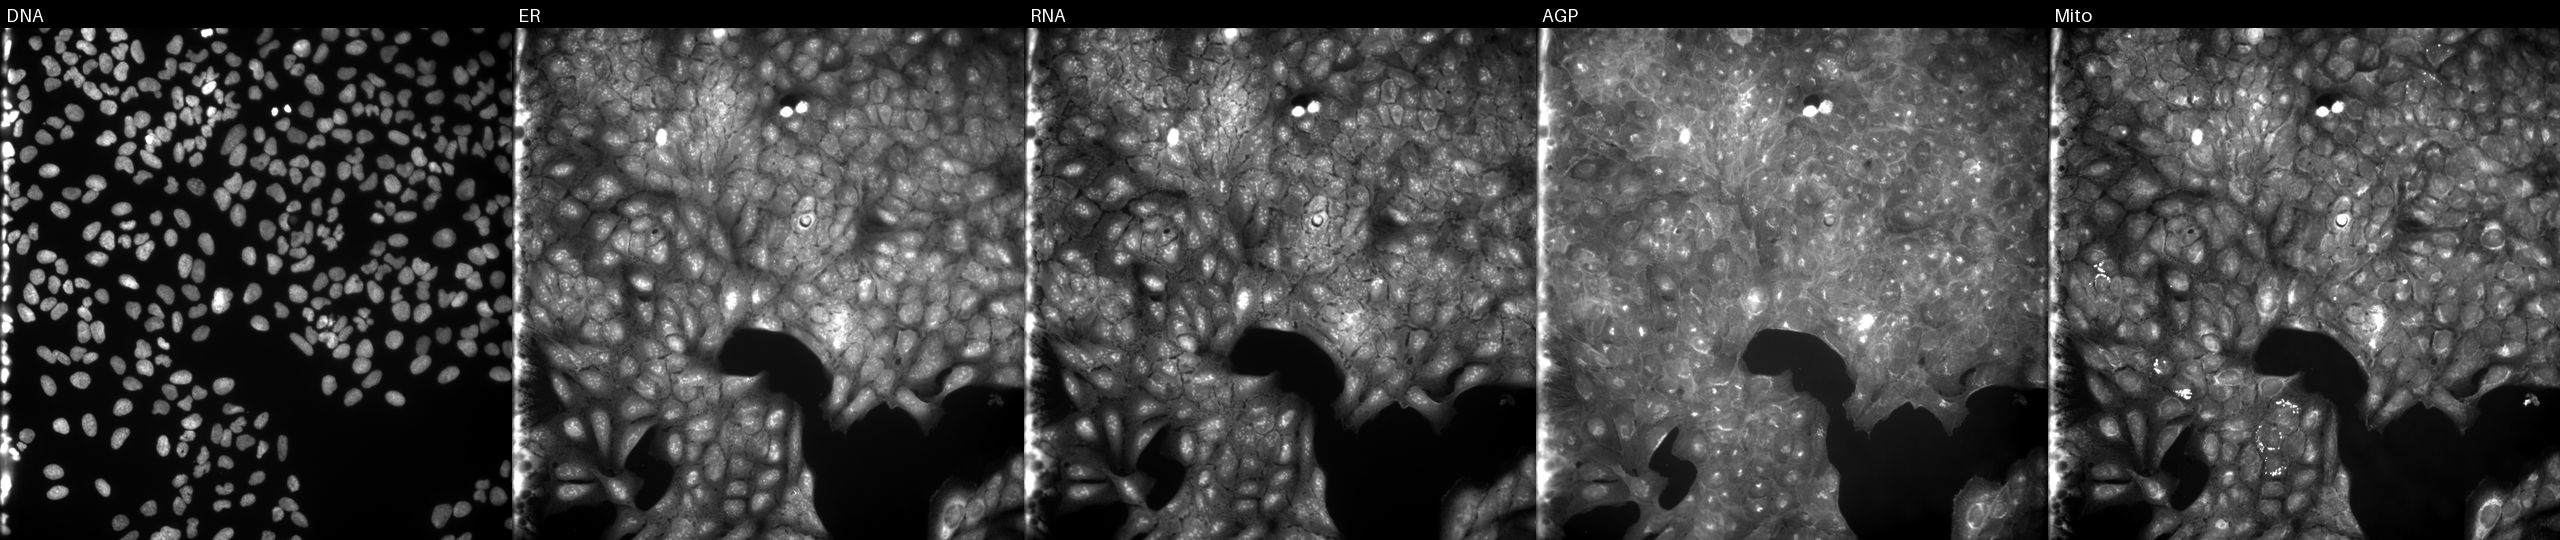
High-content fluorescence microscopy (Cell Painting). Cell line: U2OS. Perturbation: perturbed with a small-molecule compound (InChIKey VMGWRBFEMCOCIV-UHFFFAOYSA-N) (JUMP id JCP2022_094904). Panels show, left to right, DNA (nuclei); ER (endoplasmic reticulum); RNA (nucleoli and cytoplasmic RNA); AGP (actin cytoskeleton, Golgi, and plasma membrane); Mito (mitochondria). Source 9, plate GR00003381, well N12.